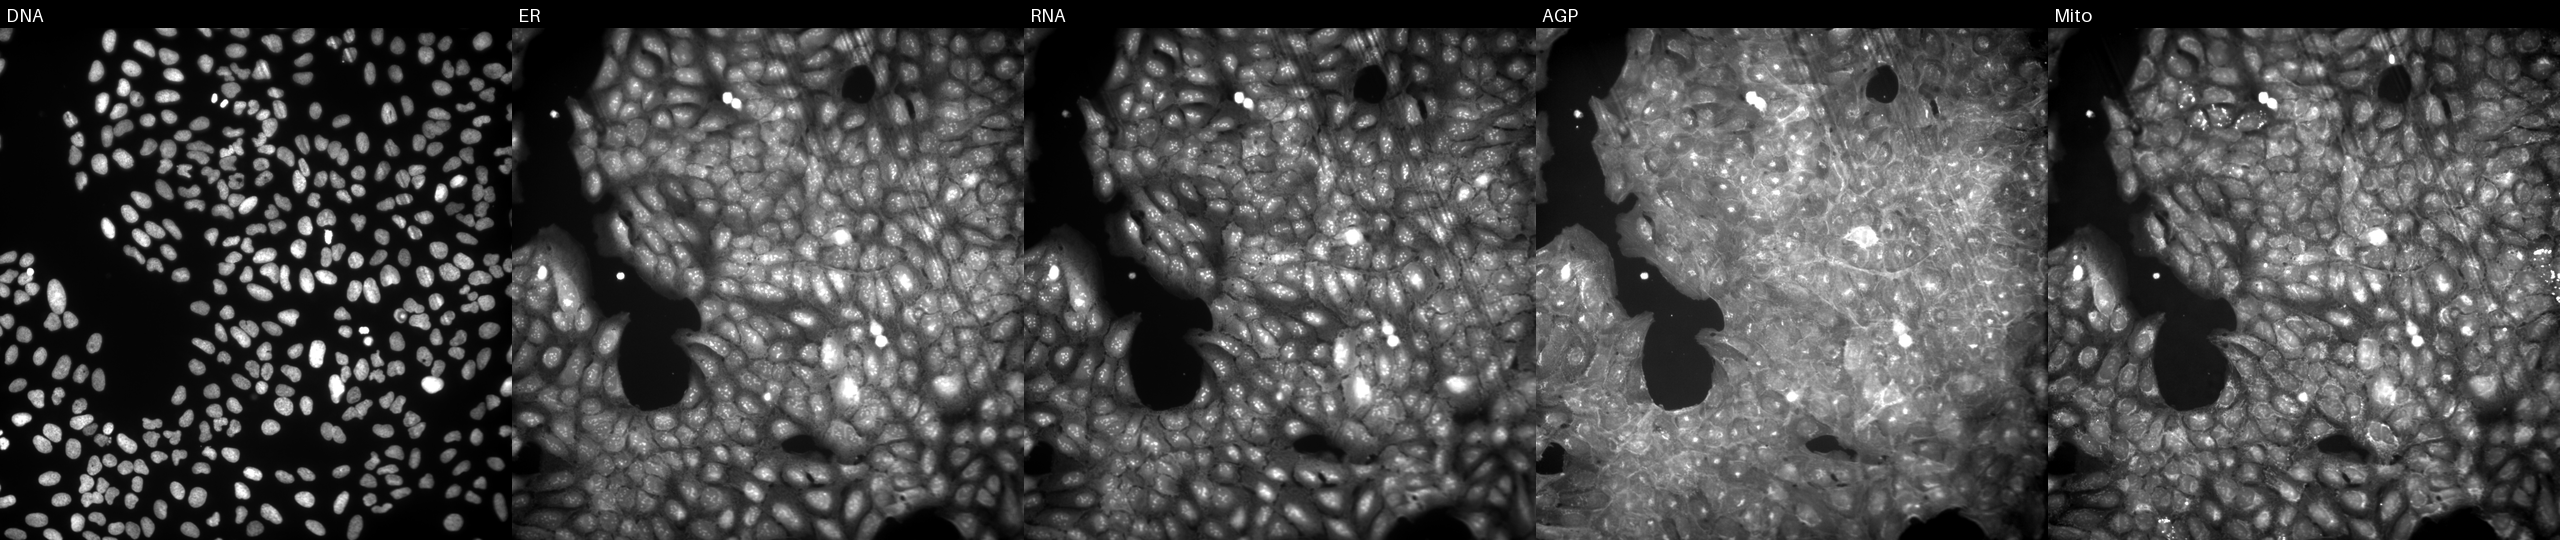
U2OS cells, Cell Painting assay, perturbed with a small-molecule compound [SMILES: CS(=O)(=O)c1ccc2[nH]c(=NC(=O)Cc3ccc(Br)cc3)sc2c1] (JUMP id JCP2022_012988). From left to right: DNA (nuclei); ER (endoplasmic reticulum); RNA (nucleoli and cytoplasmic RNA); AGP (actin cytoskeleton, Golgi, and plasma membrane); Mito (mitochondria). Each panel is percentile-stretched 16-bit fluorescence.